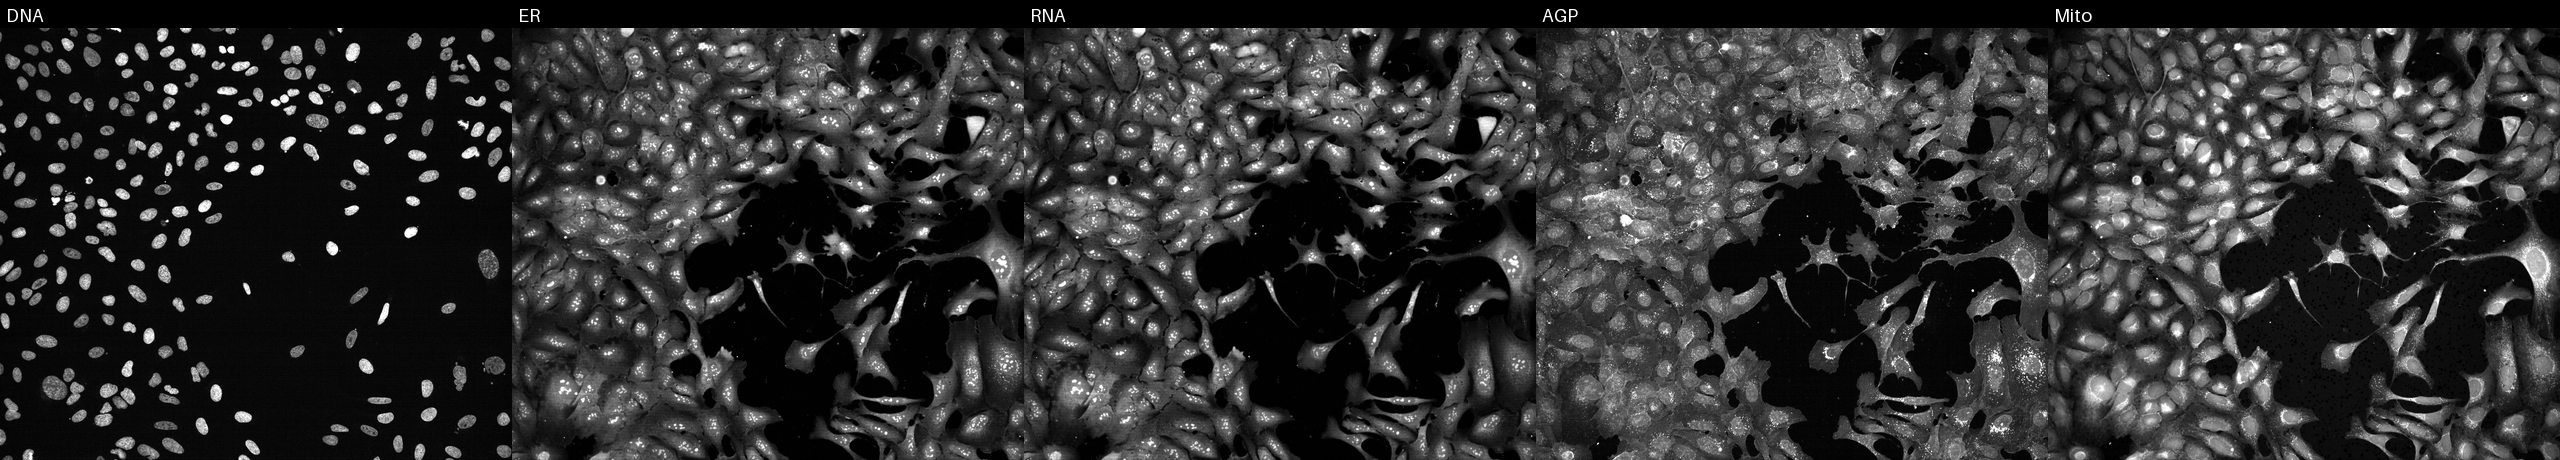
This image strip shows the five Cell Painting channels for a single field of U2OS cells with MYL6 knocked out by CRISPR (JUMP id JCP2022_804372). Channels (left→right): Hoechst 33342, concanavalin A, SYTO 14, phalloidin and WGA, MitoTracker.